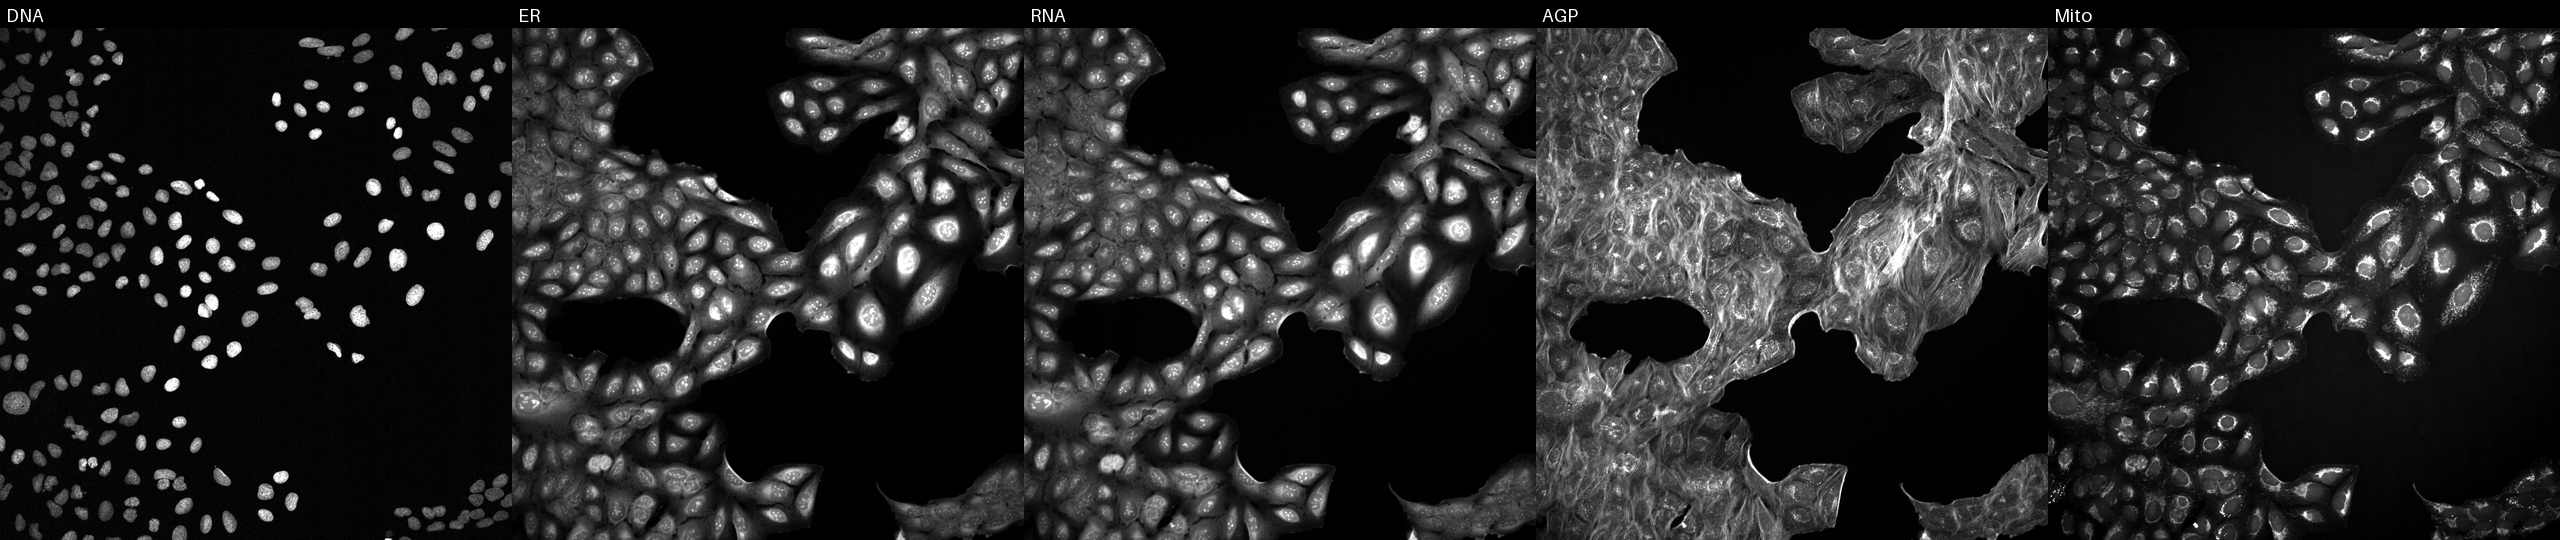
Five-channel Cell Painting image of U2OS cells with an unidentified perturbation (not annotated in JUMP metadata). From left to right: DNA, ER, RNA, AGP, and Mito.